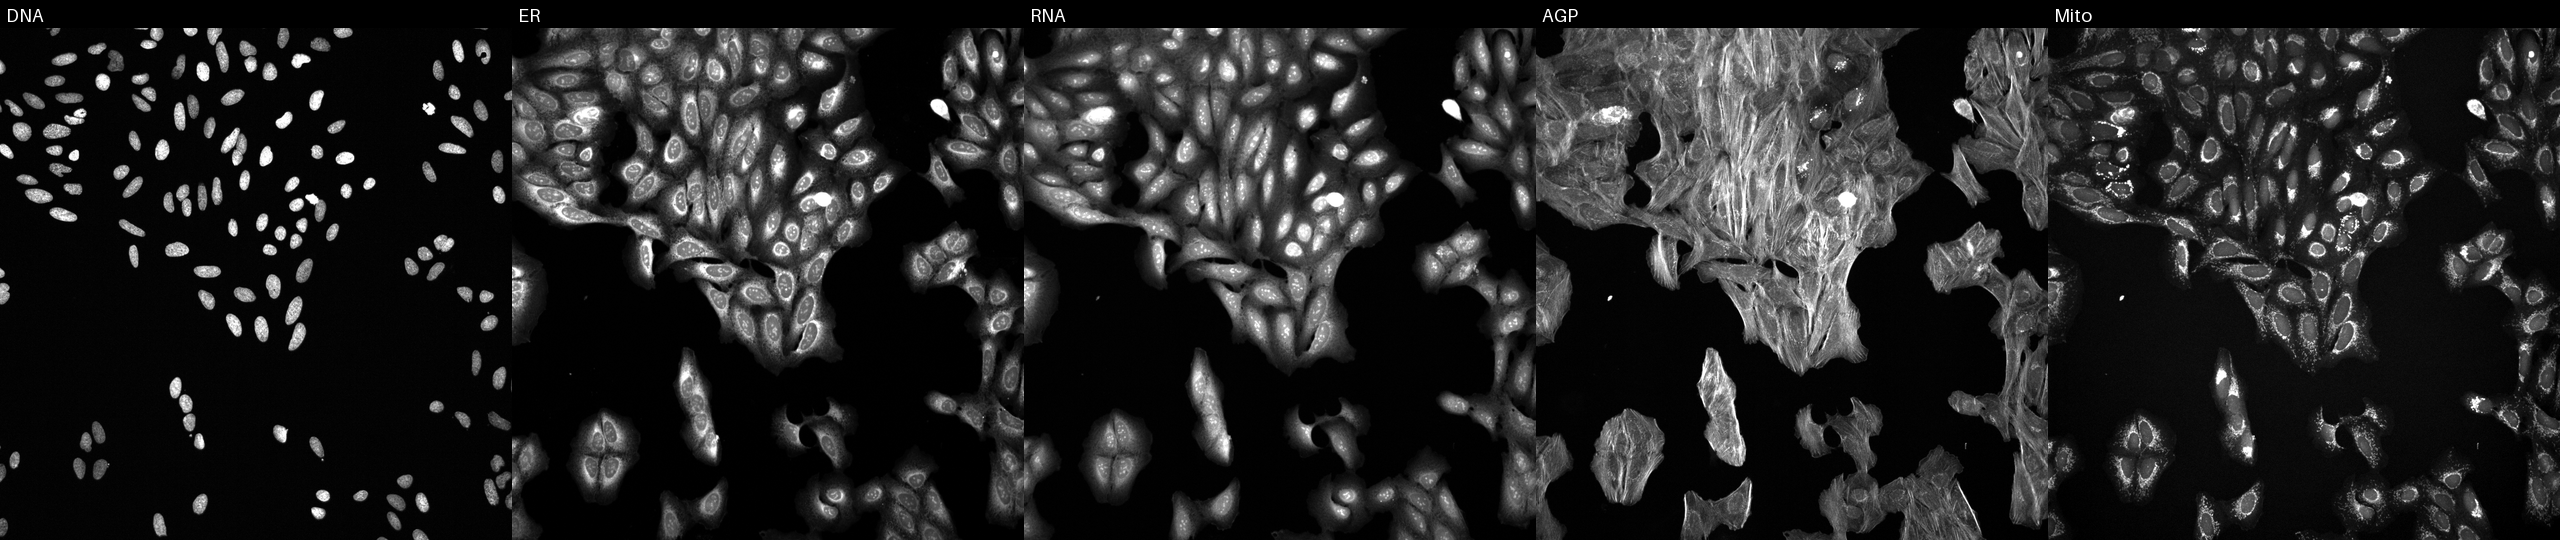
JUMP Cell Painting — TARGET2 plate. U2OS cells perturbed with a small-molecule compound (InChIKey DHMTURDWPRKSOA-UHFFFAOYSA-N) [SMILES: NC(=O)N1CCC(CC(=O)N2CCC(C3c4ncc(Br)cc4CCc4cc(Cl)cc(Br)c43)CC2)CC1] (JUMP id JCP2022_015955). The five panels, left to right, show Hoechst 33342, concanavalin A, SYTO 14, phalloidin and WGA, MitoTracker. Source 6, plate 110000293093, well N08.